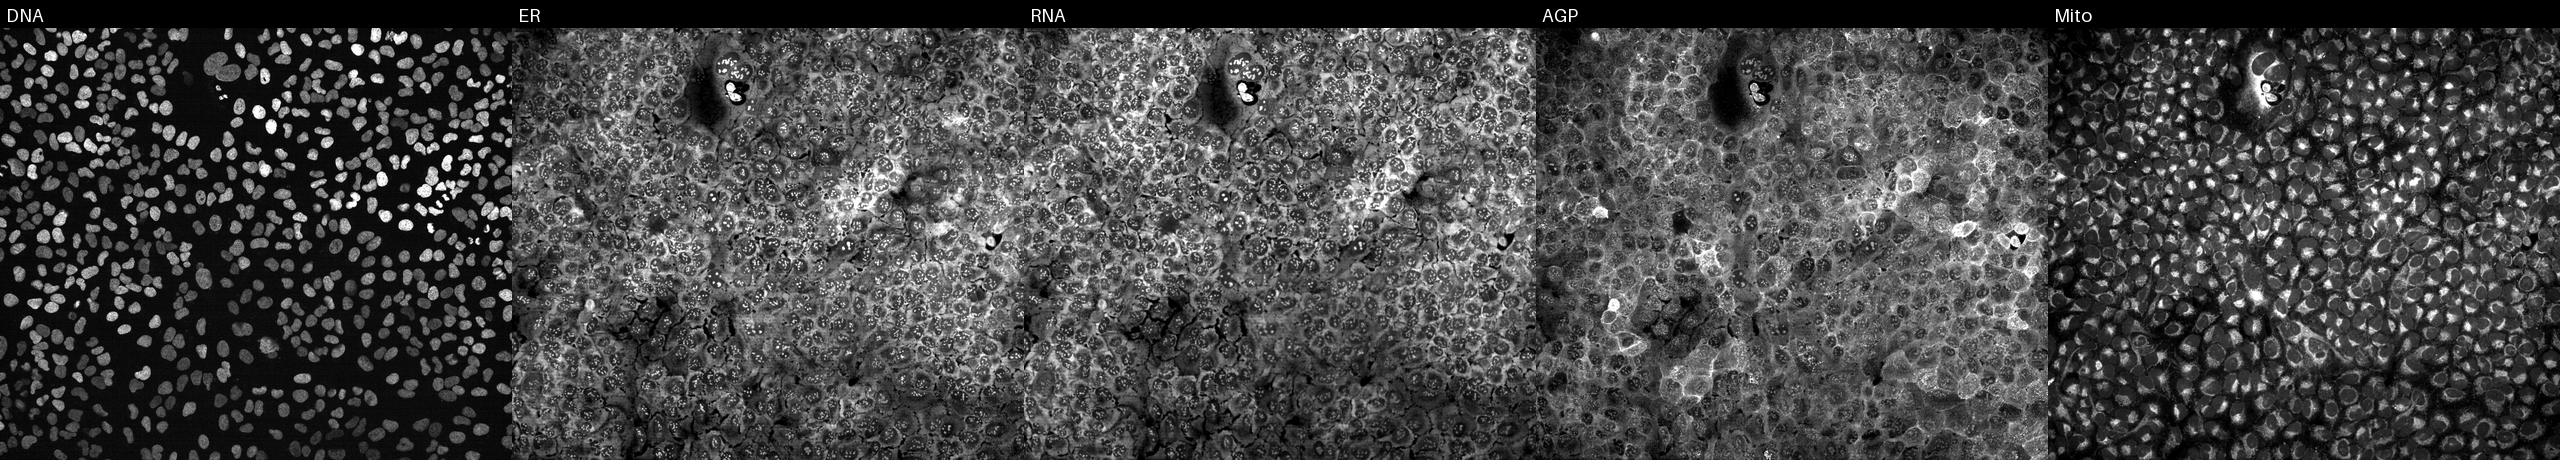
U2OS cells, Cell Painting assay, CRISPR-edited to disrupt ECHS1 (JUMP id JCP2022_801992). The five panels, left to right, show DNA (nuclei); ER (endoplasmic reticulum); RNA (nucleoli and cytoplasmic RNA); AGP (actin cytoskeleton, Golgi, and plasma membrane); Mito (mitochondria). Each panel is percentile-stretched 16-bit fluorescence. Source 13, plate CP-CC9-R4-04, well M13.